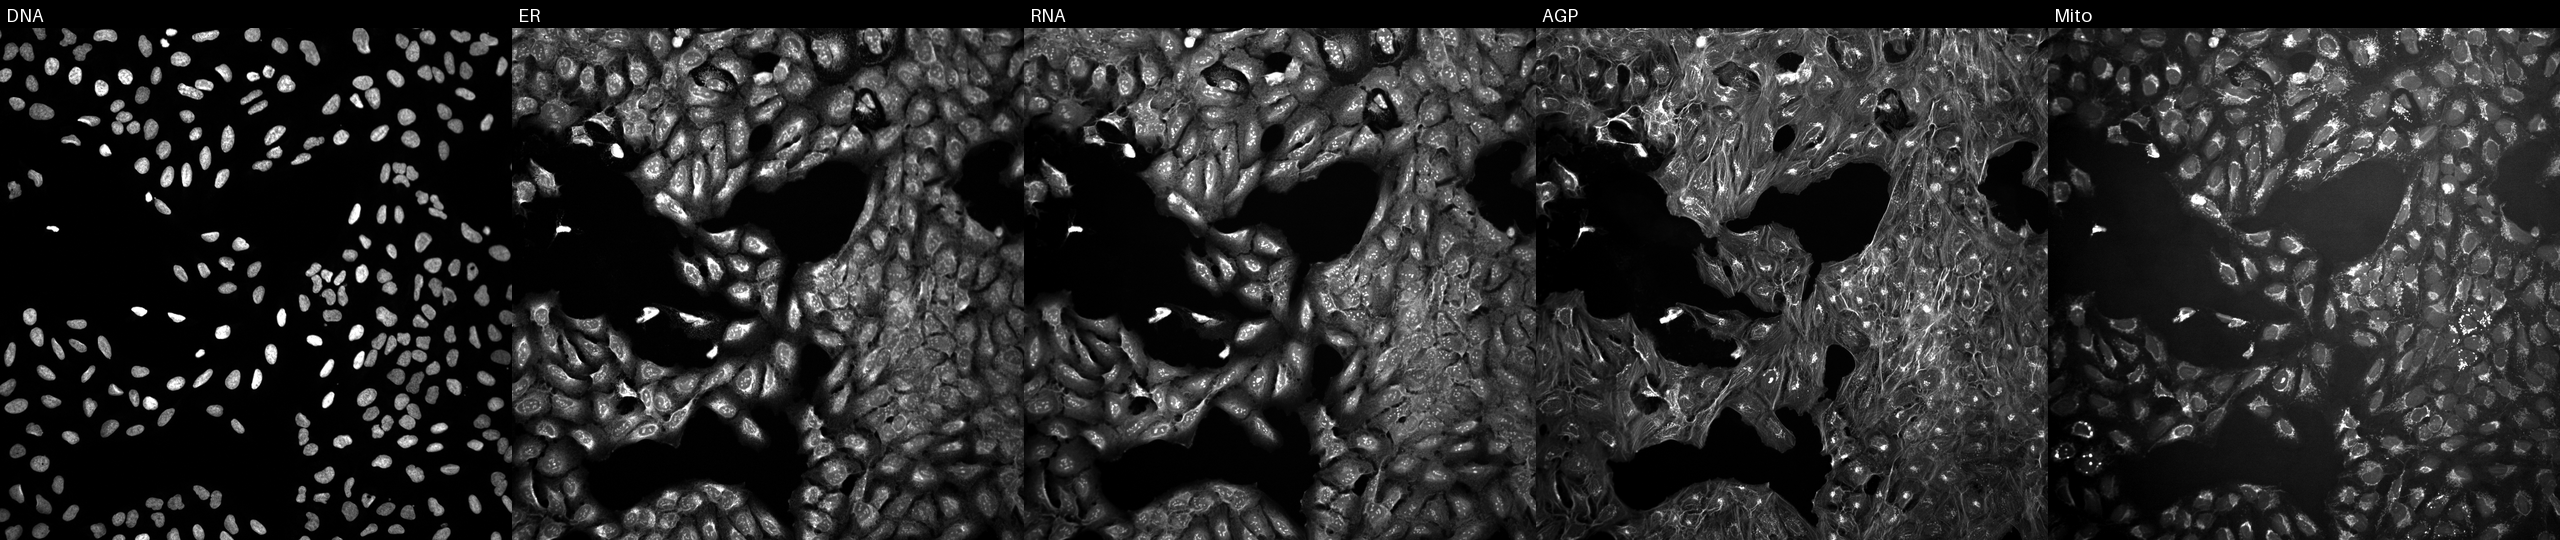
The five panels, left to right, show DNA (nuclei); ER (endoplasmic reticulum); RNA (nucleoli and cytoplasmic RNA); AGP (actin cytoskeleton, Golgi, and plasma membrane); Mito (mitochondria). U2OS osteosarcoma cells untreated (empty-well control). Cell Painting assay, JUMP-CP dataset.